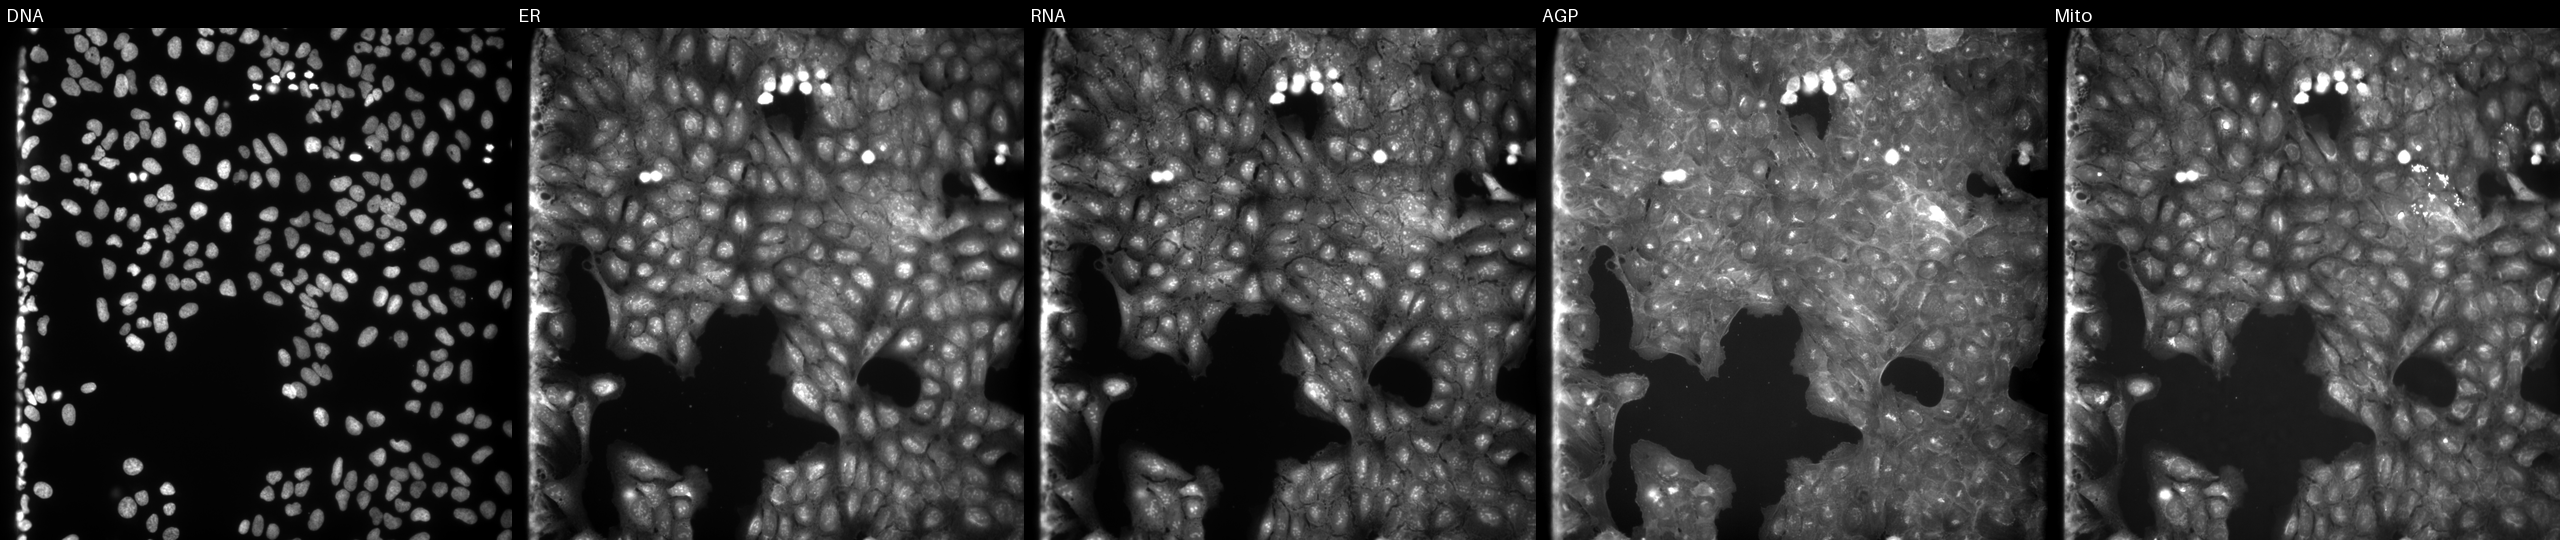
JUMP Cell Painting — COMPOUND plate. U2OS cells treated with a small-molecule compound (JUMP id JCP2022_044781). Channels (left→right): DNA, ER, RNA, AGP, and Mito. Source 9, plate GR00003381, well I09.